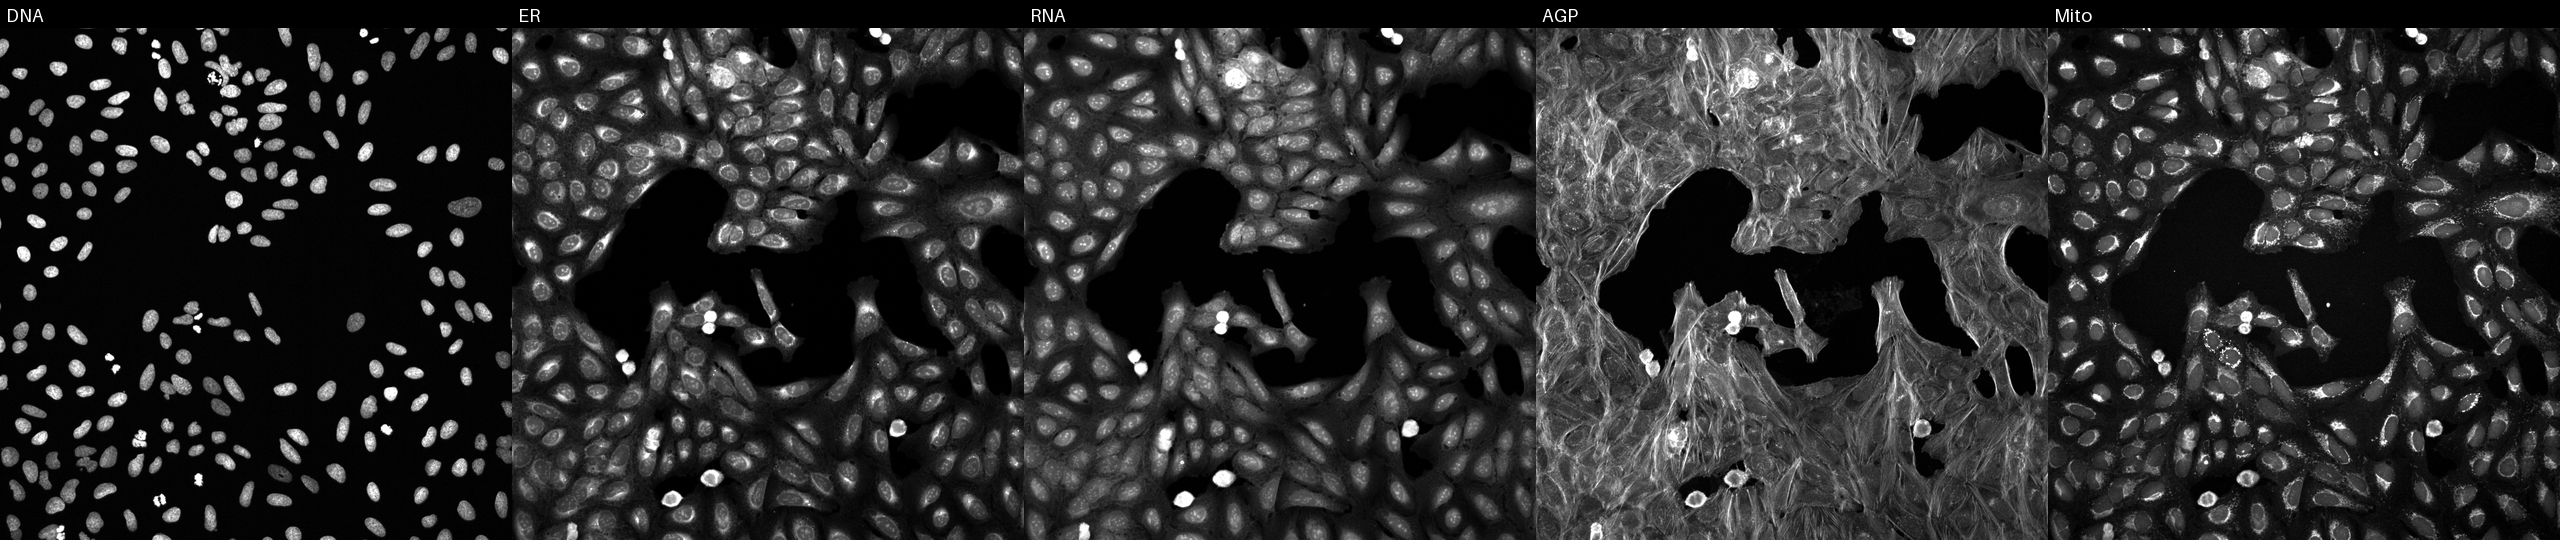
U2OS cells, Cell Painting assay, perturbed with a small-molecule compound (InChIKey PZBPKYOVPCNPJY-UHFFFAOYSA-N). Channels (left→right): DNA, ER, RNA, AGP, and Mito. Each panel is percentile-stretched 16-bit fluorescence.